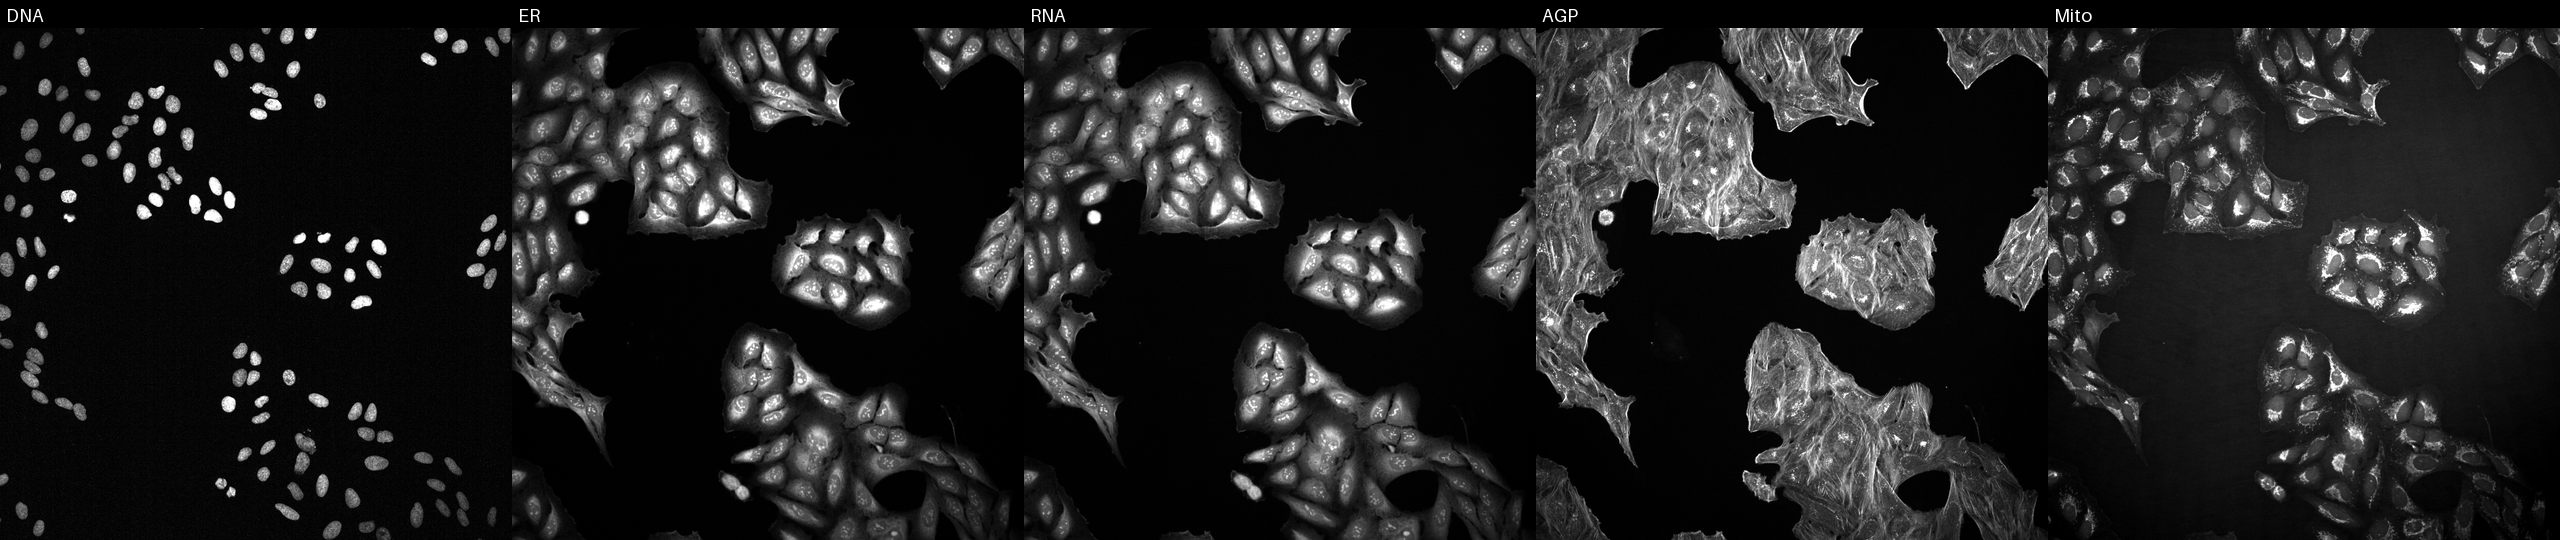
JUMP Cell Painting — TARGET2 plate. U2OS cells perturbed with a small-molecule compound. From left to right: Hoechst 33342, concanavalin A, SYTO 14, phalloidin and WGA, MitoTracker.